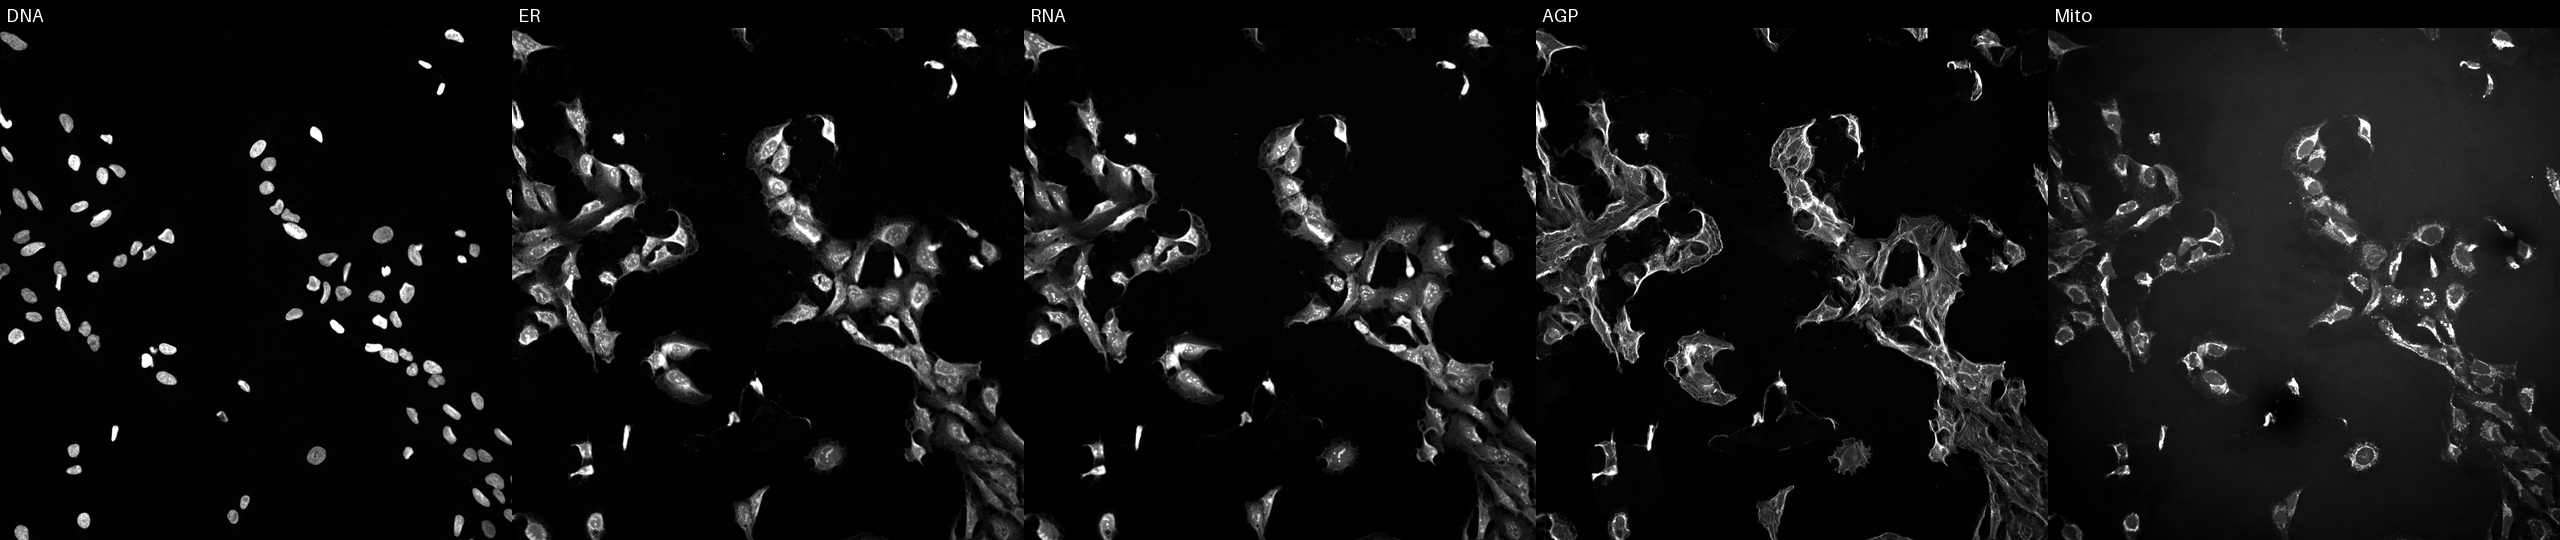
U2OS cells, Cell Painting assay, perturbed with a small-molecule compound (JUMP id JCP2022_016288). From left to right: DNA (nuclei); ER (endoplasmic reticulum); RNA (nucleoli and cytoplasmic RNA); AGP (actin cytoskeleton, Golgi, and plasma membrane); Mito (mitochondria). Each panel is percentile-stretched 16-bit fluorescence.